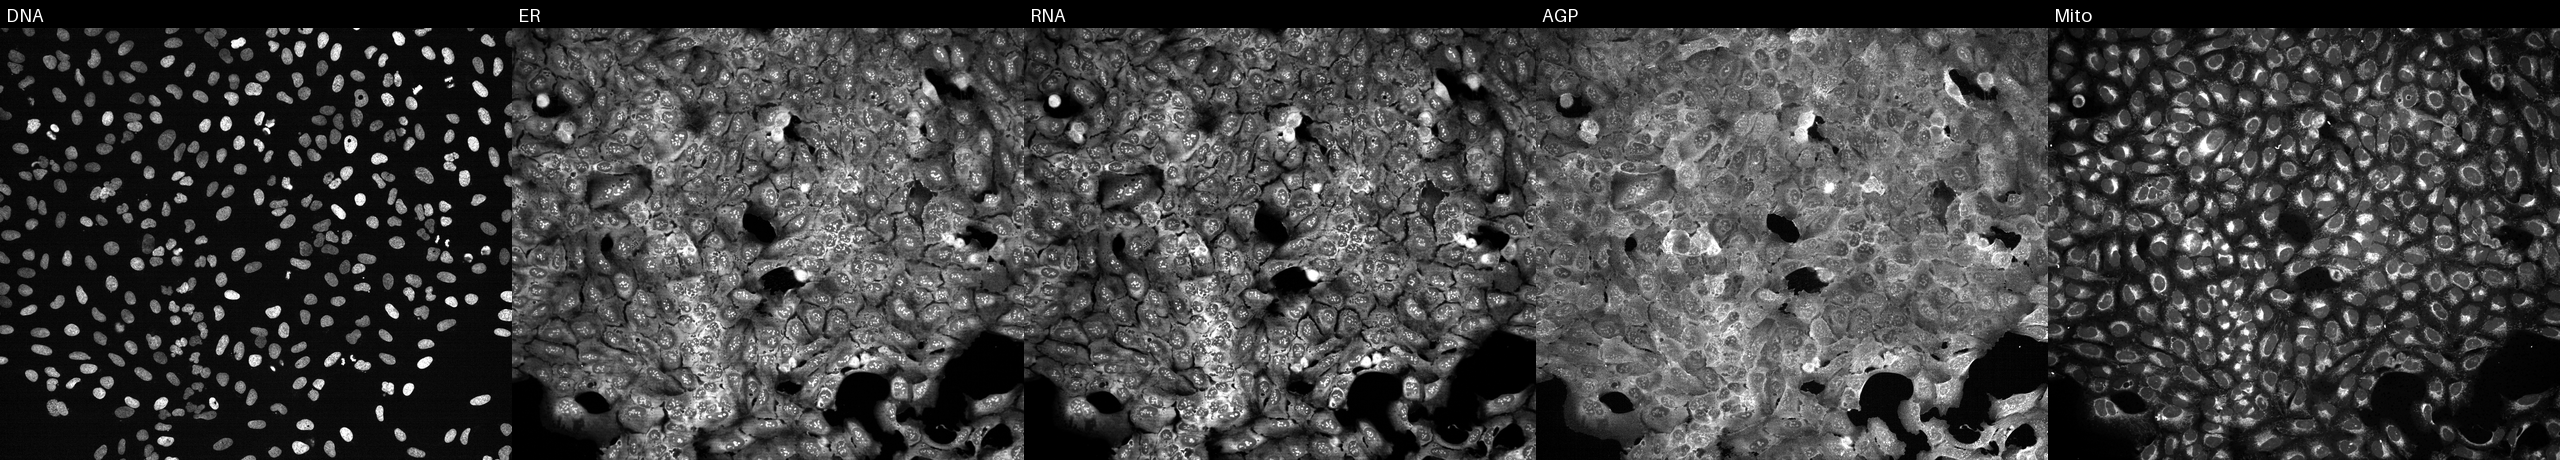
Five-channel Cell Painting image of U2OS cells CRISPR-edited to disrupt UGDH (JUMP id JCP2022_807514). Panels show, left to right, DNA, ER, RNA, AGP, and Mito. Source 13, plate CP-CC9-R3-02, well F13.